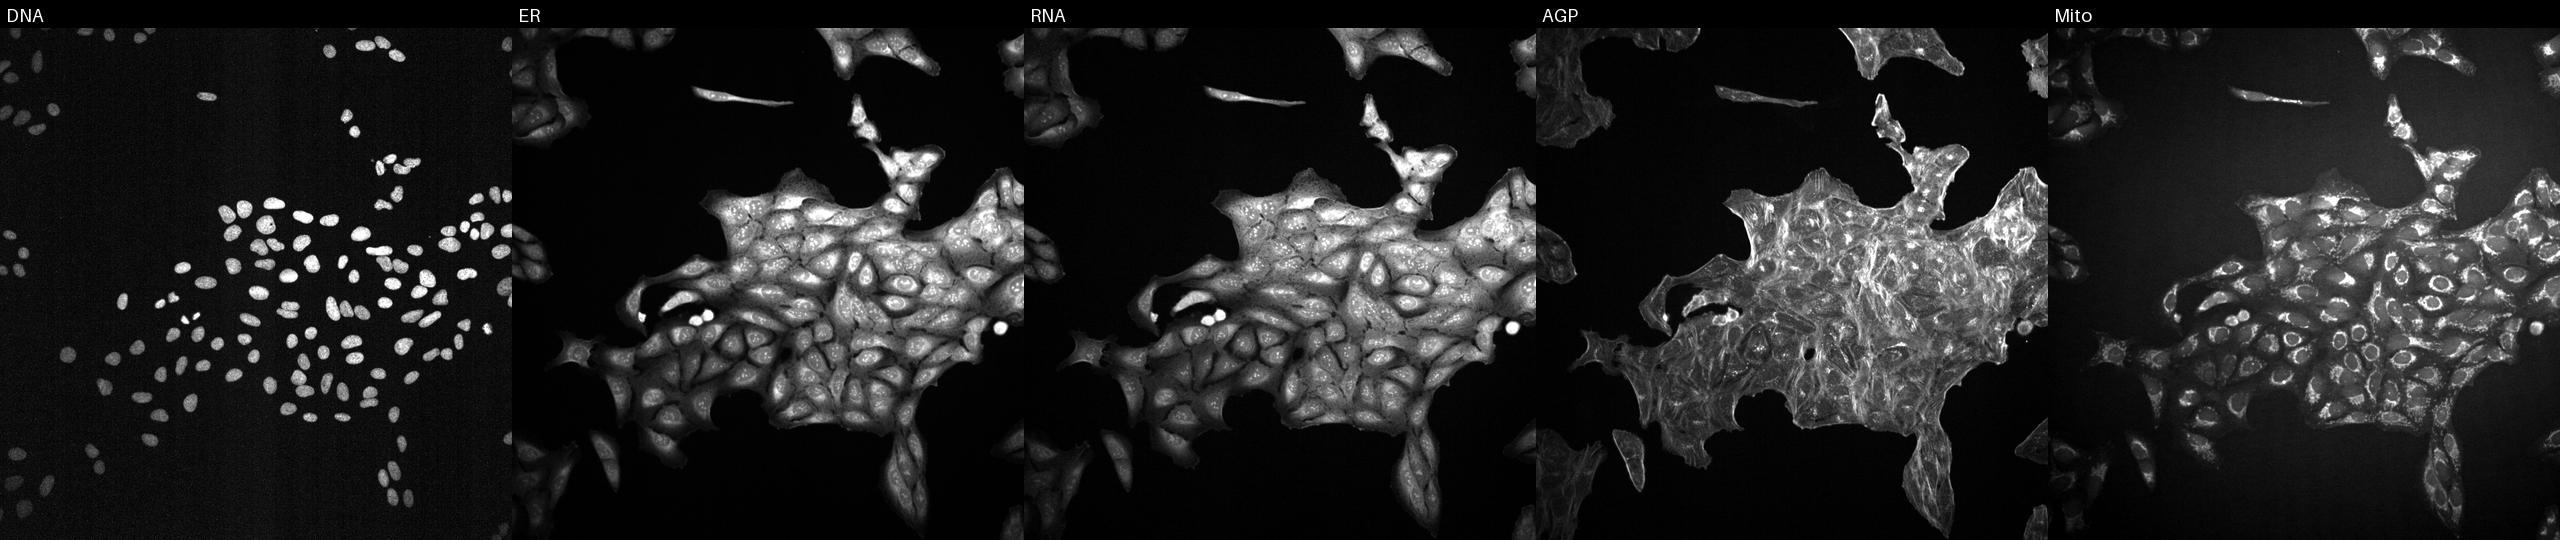
High-content fluorescence microscopy (Cell Painting). Cell line: U2OS. Perturbation: perturbed with a small-molecule compound (InChIKey WATNXVHKRRTUFK-UHFFFAOYSA-N). Panels show, left to right, DNA (nuclei); ER (endoplasmic reticulum); RNA (nucleoli and cytoplasmic RNA); AGP (actin cytoskeleton, Golgi, and plasma membrane); Mito (mitochondria).